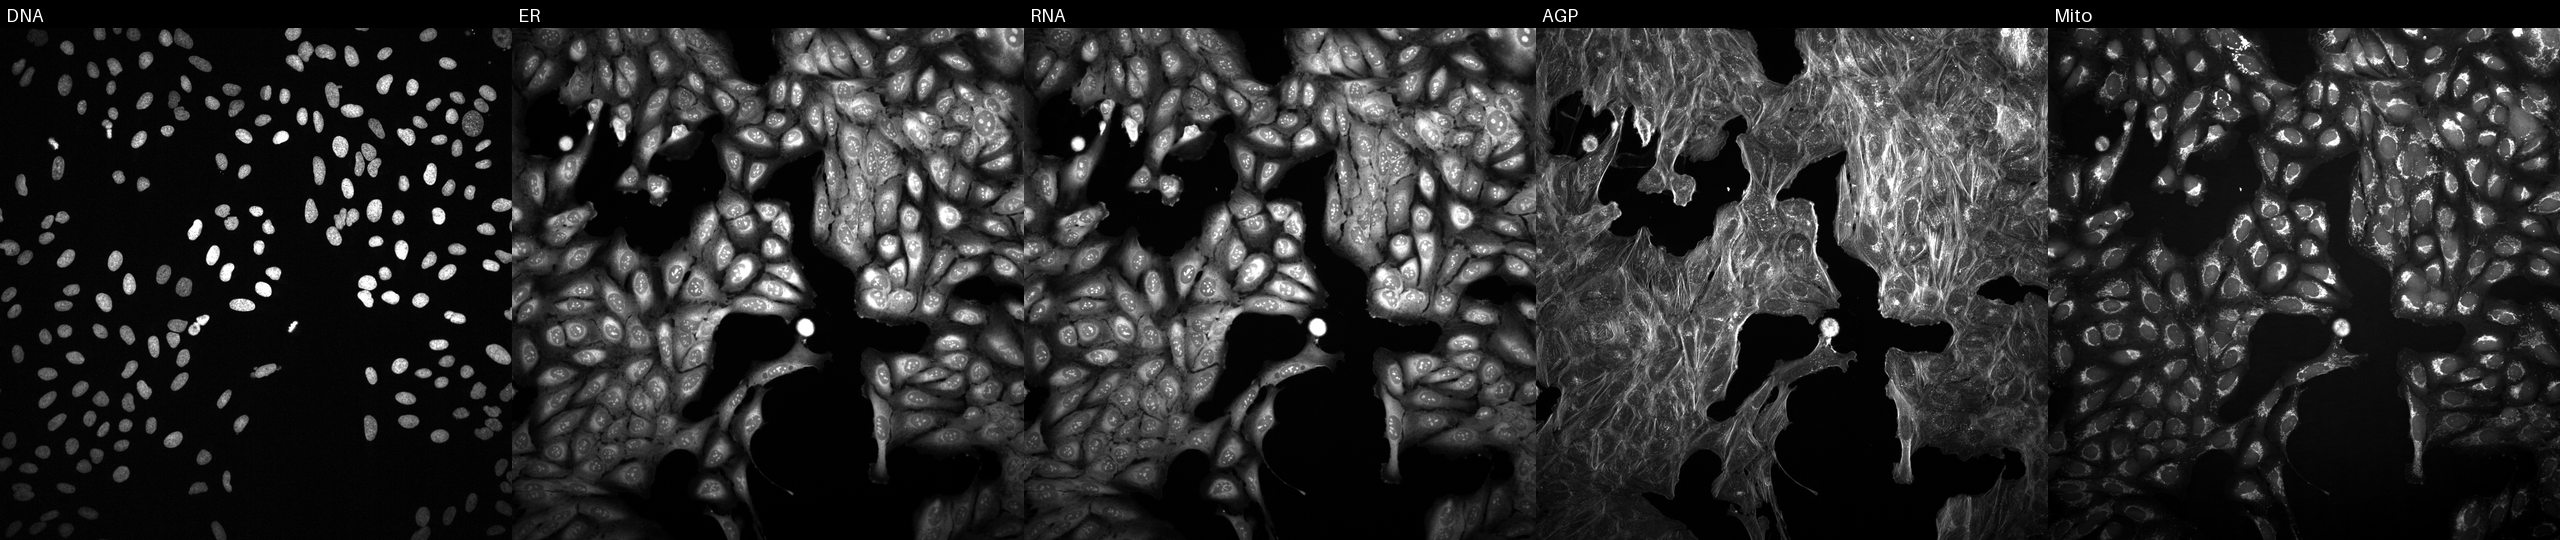
Five-channel Cell Painting image of U2OS cells perturbed with a small-molecule compound (InChIKey KJFMBFZCATUALV-UHFFFAOYSA-N) (JUMP id JCP2022_044972). From left to right: DNA, ER, RNA, AGP, and Mito. Source 2, plate 1053597936, well O16.